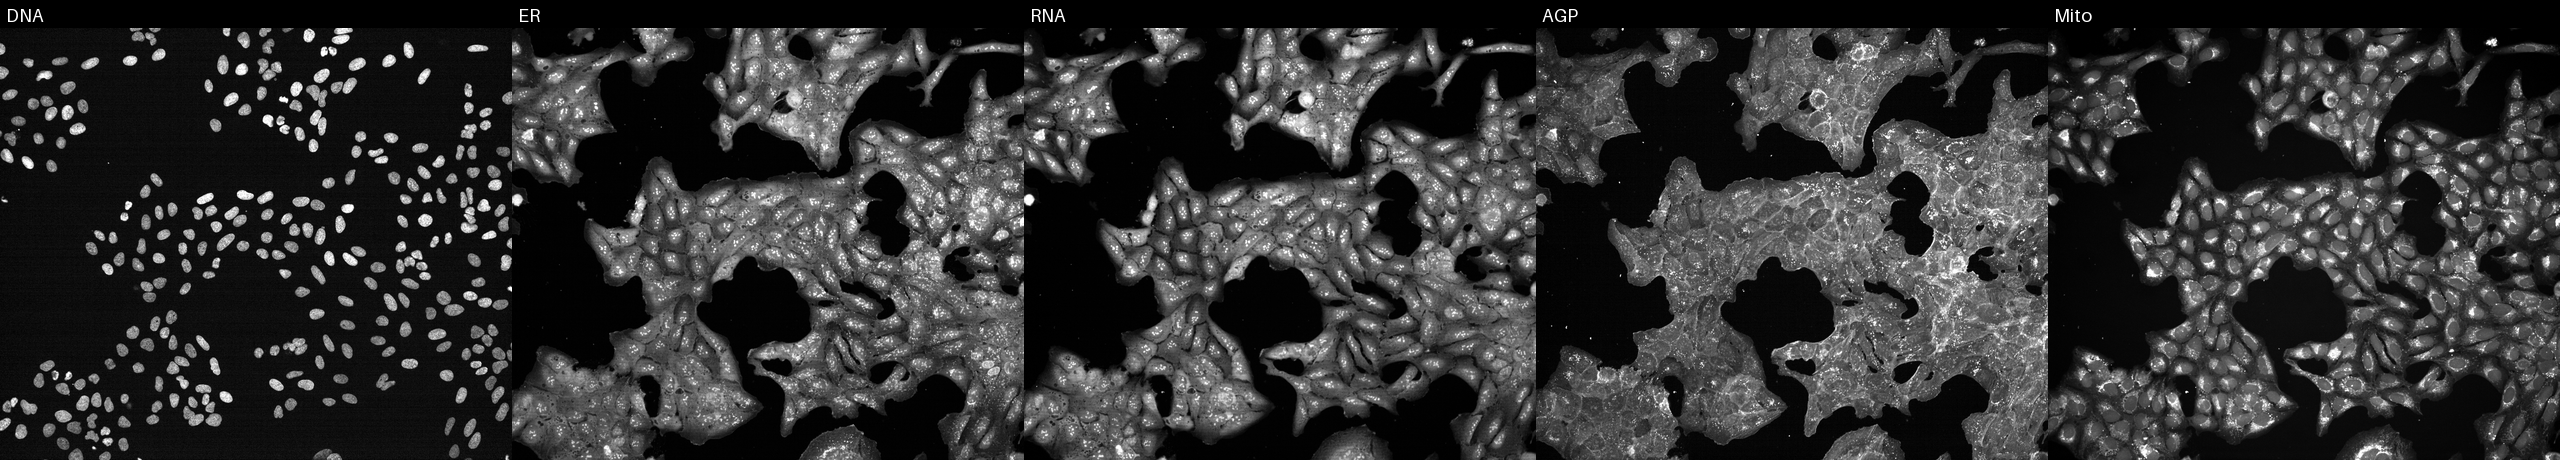
Five-channel Cell Painting image of U2OS cells perturbed with a small-molecule compound (InChIKey YULUCECVQOCQFQ-UHFFFAOYSA-N) [SMILES: NCC(=O)Nc1ccc(-n2nc(C(F)(F)F)cc2-c2ccc3c(ccc4ccccc43)c2)cc1]. Panels show, left to right, DNA, ER, RNA, AGP, and Mito.